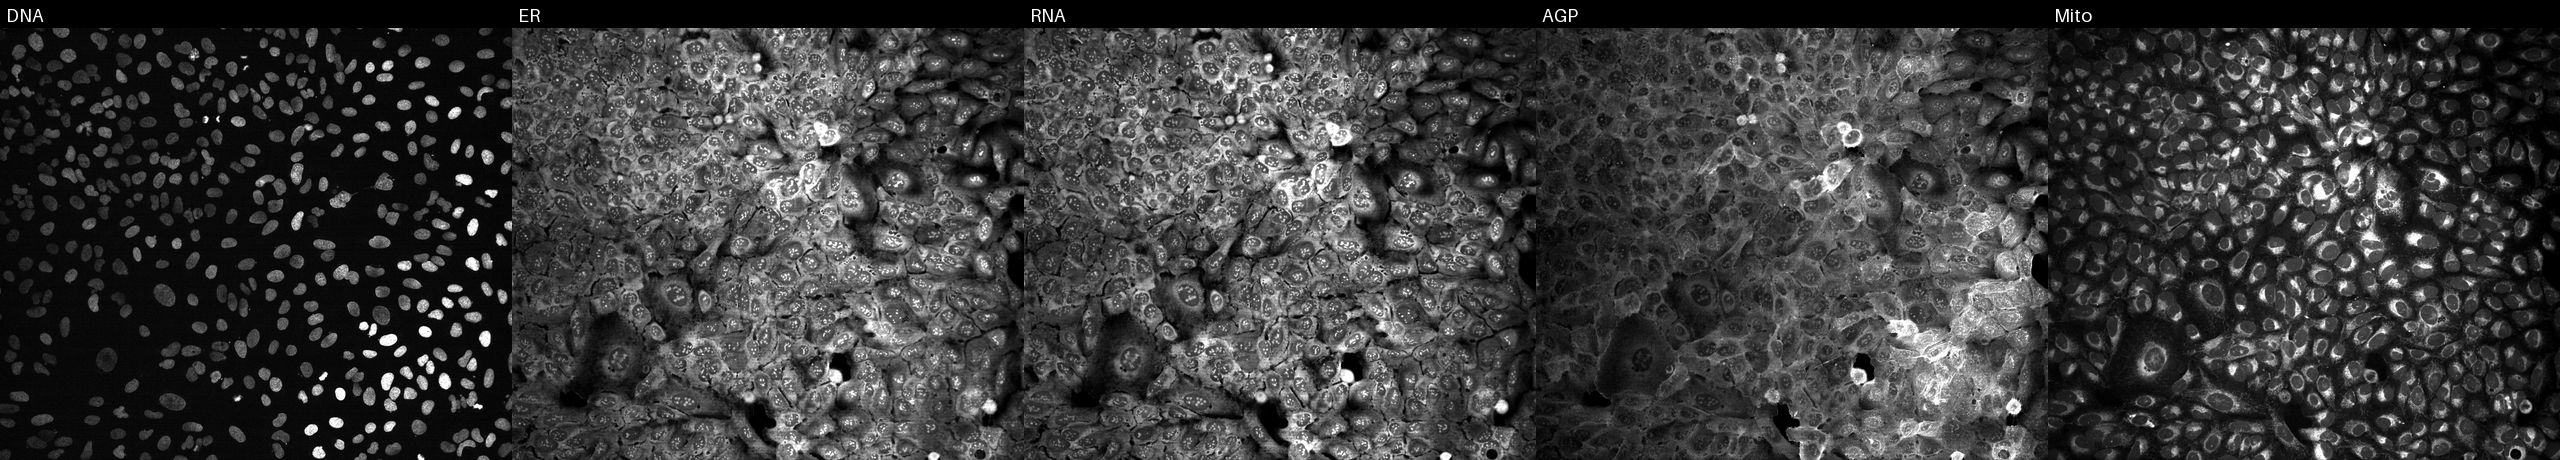
JUMP Cell Painting — CRISPR plate. U2OS cells CRISPR-edited to disrupt RAB1A. Channels (left→right): DNA, ER, RNA, AGP, and Mito.